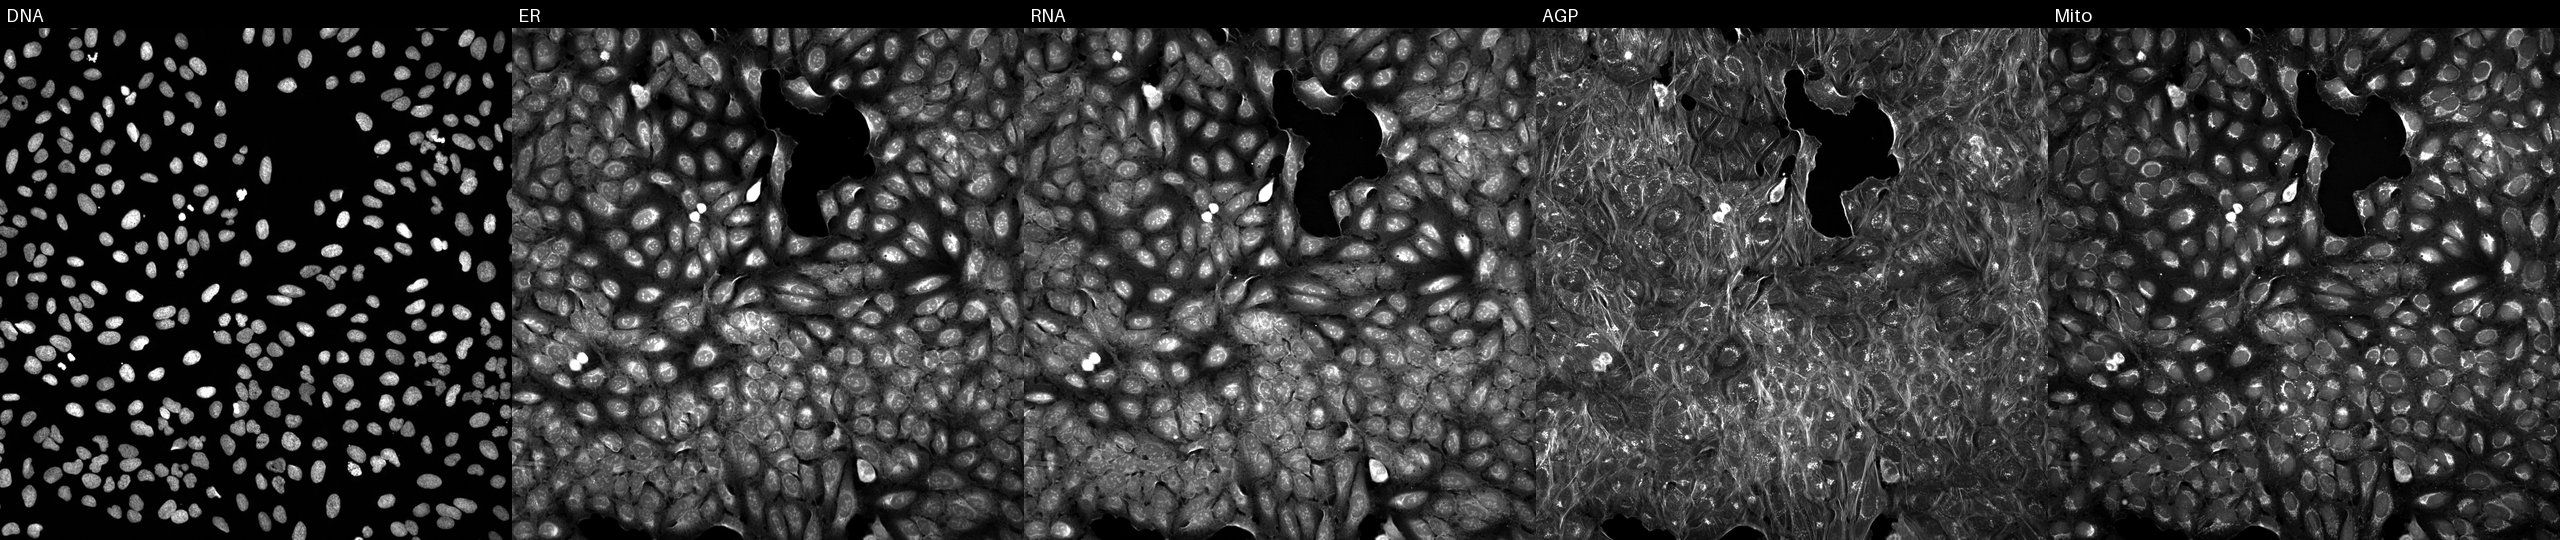
High-content fluorescence microscopy (Cell Painting). Cell line: U2OS. Perturbation: perturbed with a small-molecule compound (InChIKey NLSSUSRERAMBTA-UHFFFAOYSA-N) [SMILES: O=C(Nc1ccc(N2CCC(C(=O)N3CCOCC3)CC2)cc1)c1cnc(Oc2ccccc2)nc1]. Panels show, left to right, DNA, ER, RNA, AGP, and Mito.